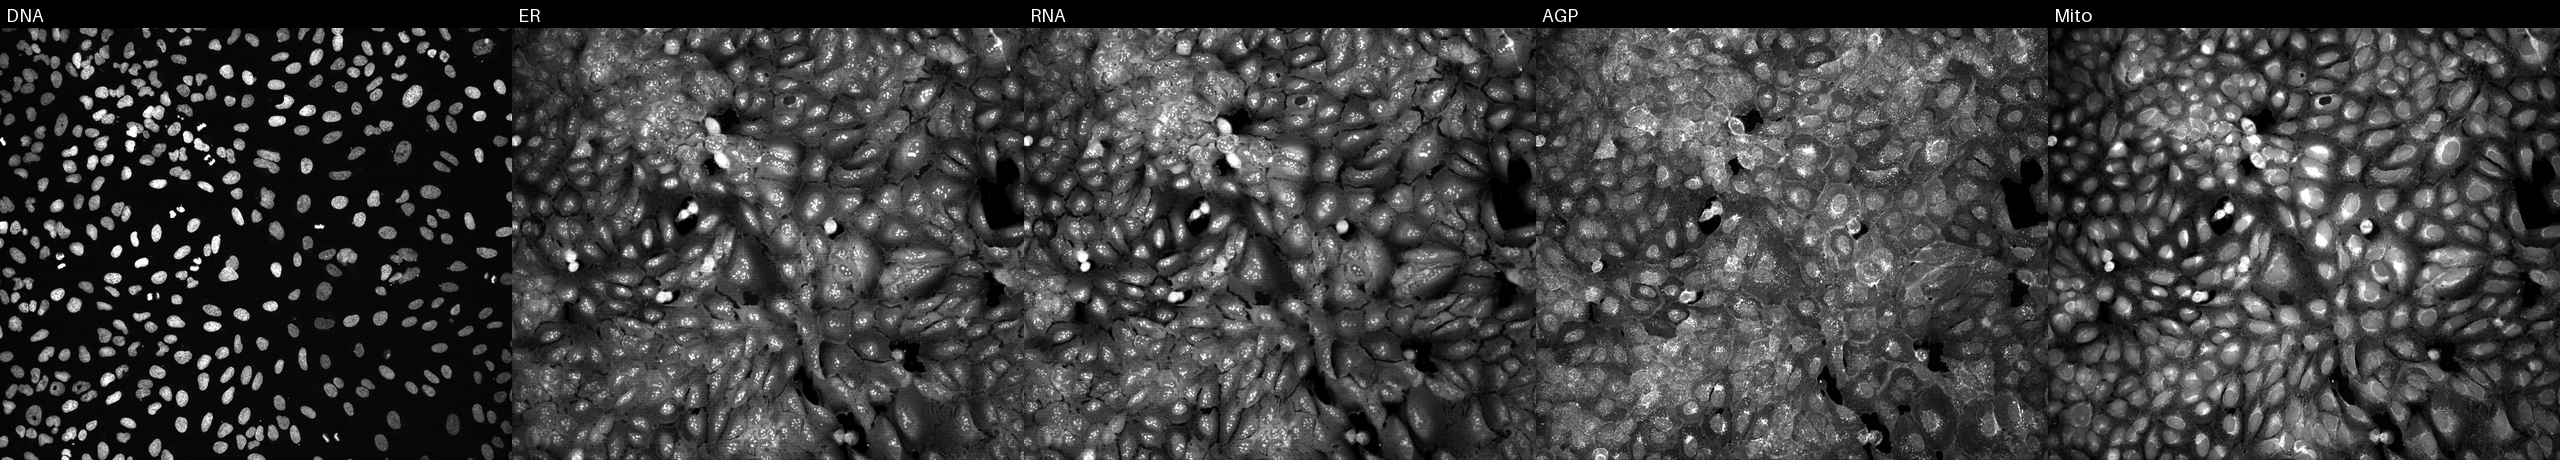
JUMP Cell Painting — CRISPR plate. U2OS cells with RNASE8 knocked out by CRISPR. From left to right: DNA, ER, RNA, AGP, and Mito. Source 13, plate CP-CC9-R1-02, well G19.